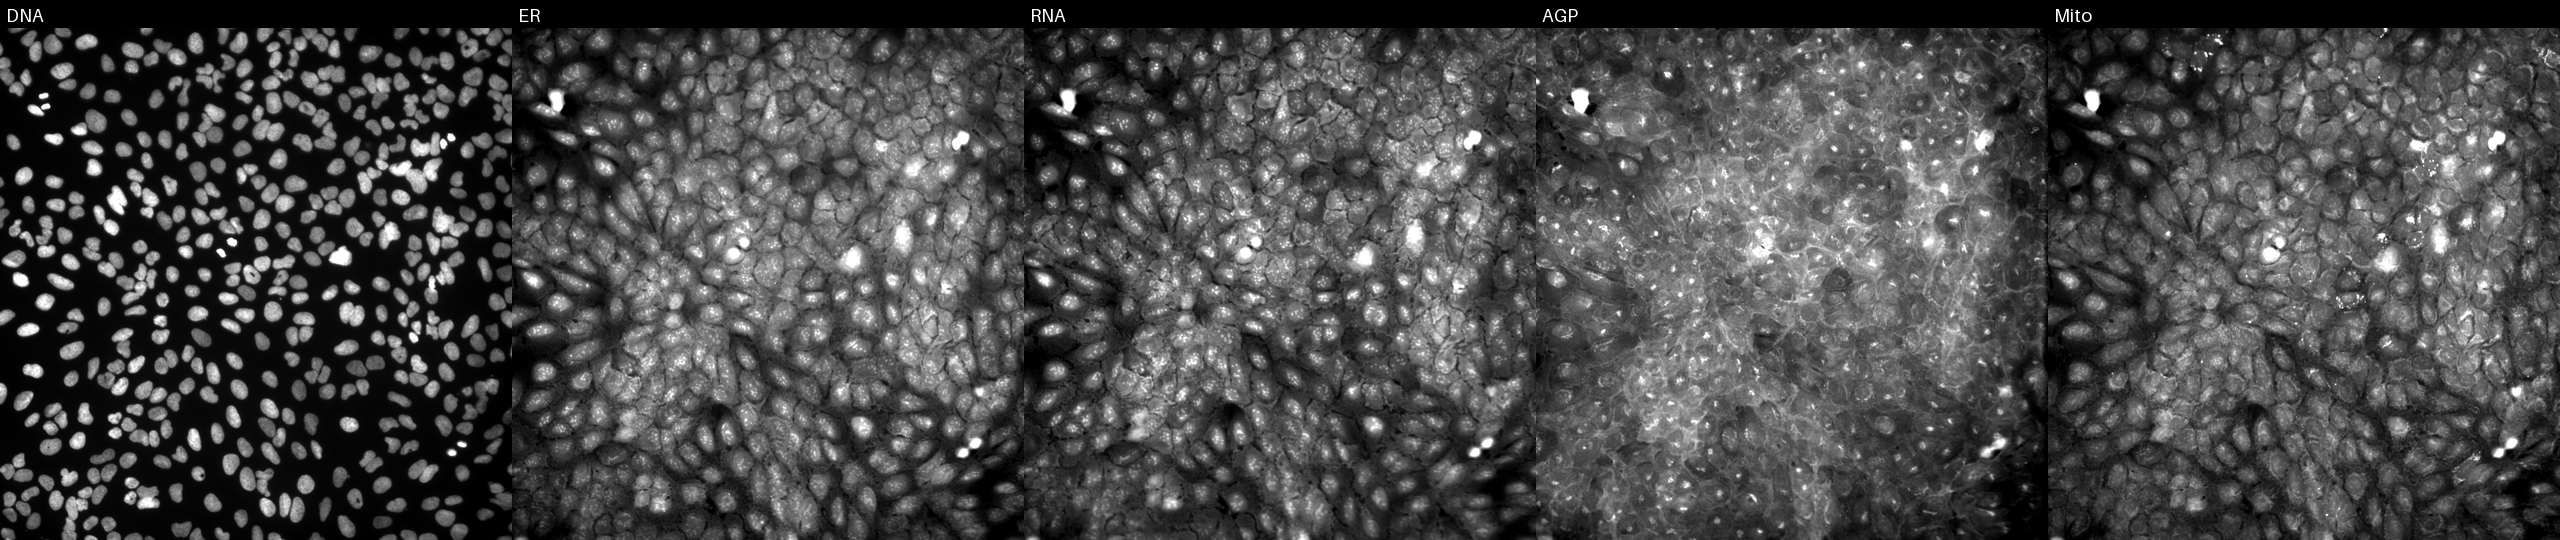
High-content fluorescence microscopy (Cell Painting). Cell line: U2OS. Perturbation: perturbed with a small-molecule compound (JUMP id JCP2022_049788). Channels (left→right): DNA, ER, RNA, AGP, and Mito.